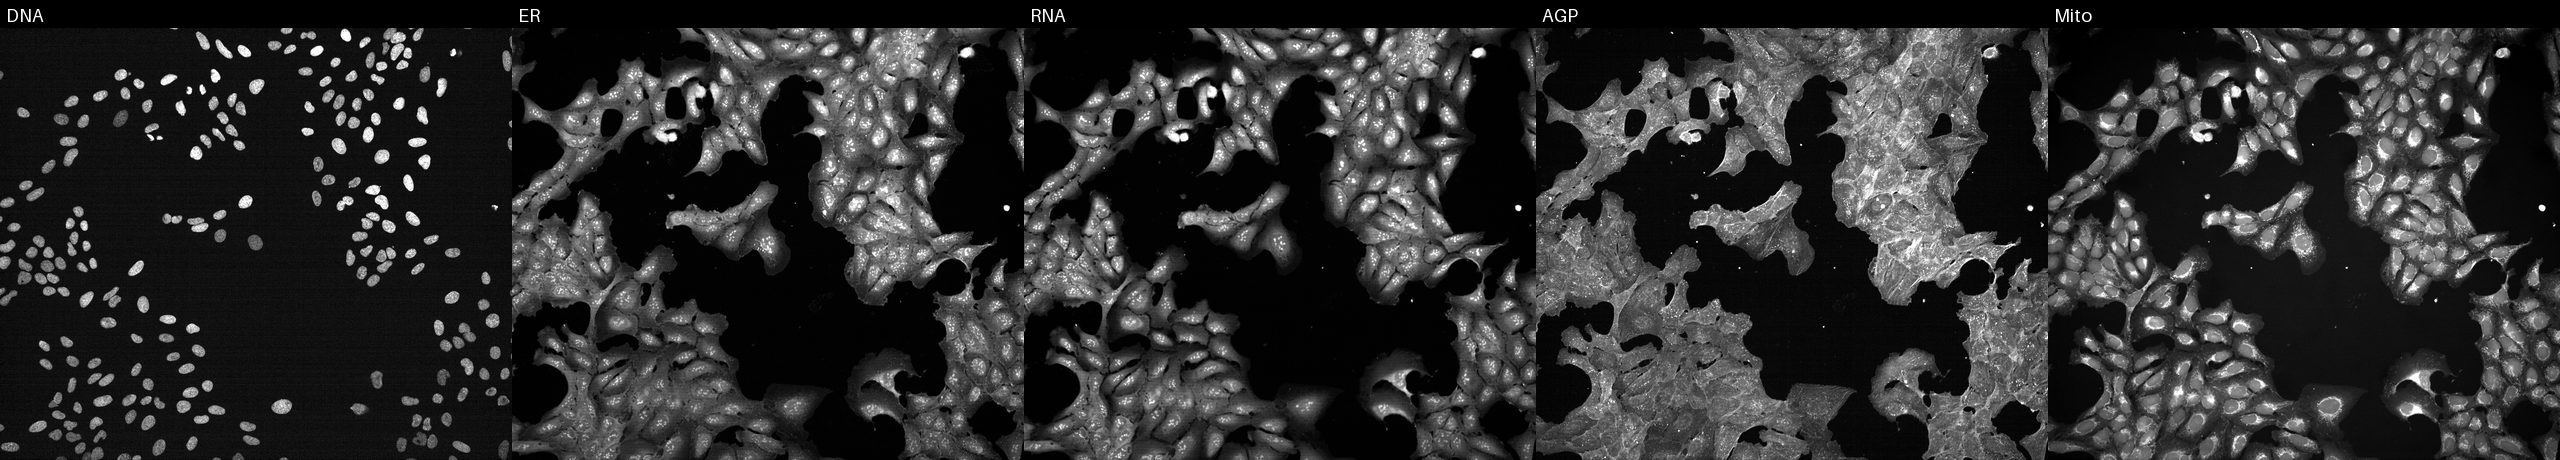
Five-channel Cell Painting image of U2OS cells exposed to a small-molecule compound (InChIKey QVZCXCJXTMIDME-UHFFFAOYSA-N) (JUMP id JCP2022_076233). Channels (left→right): DNA (nuclei); ER (endoplasmic reticulum); RNA (nucleoli and cytoplasmic RNA); AGP (actin cytoskeleton, Golgi, and plasma membrane); Mito (mitochondria).